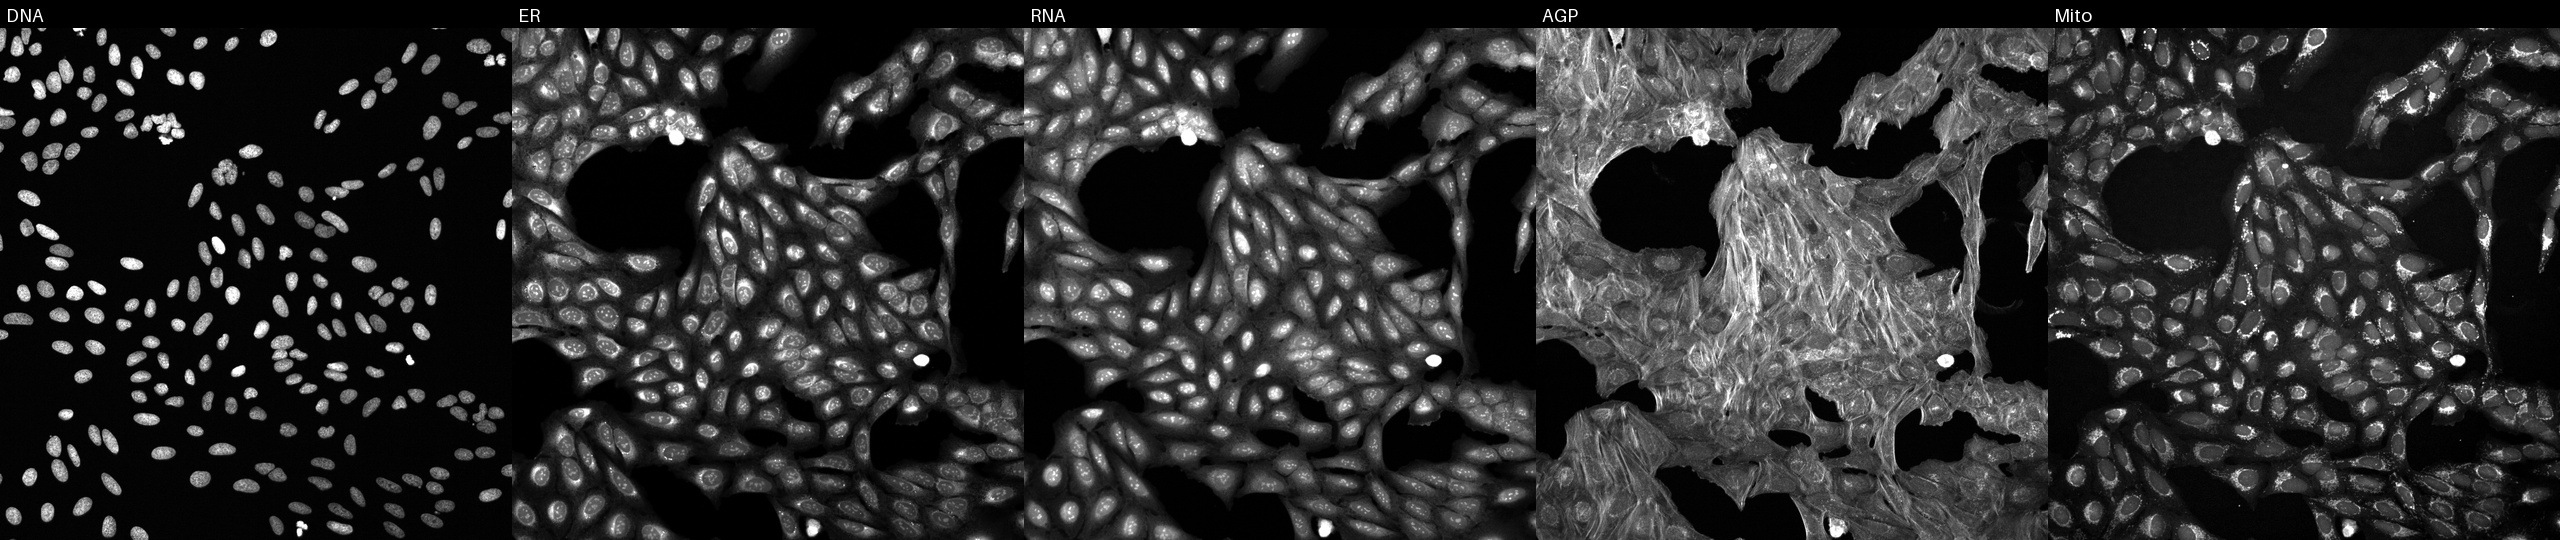
U2OS cells, Cell Painting assay, perturbed with a small-molecule compound (JUMP id JCP2022_093289). Channels (left→right): Hoechst 33342, concanavalin A, SYTO 14, phalloidin and WGA, MitoTracker. Each panel is percentile-stretched 16-bit fluorescence. Source 6, plate 110000293093, well B03.